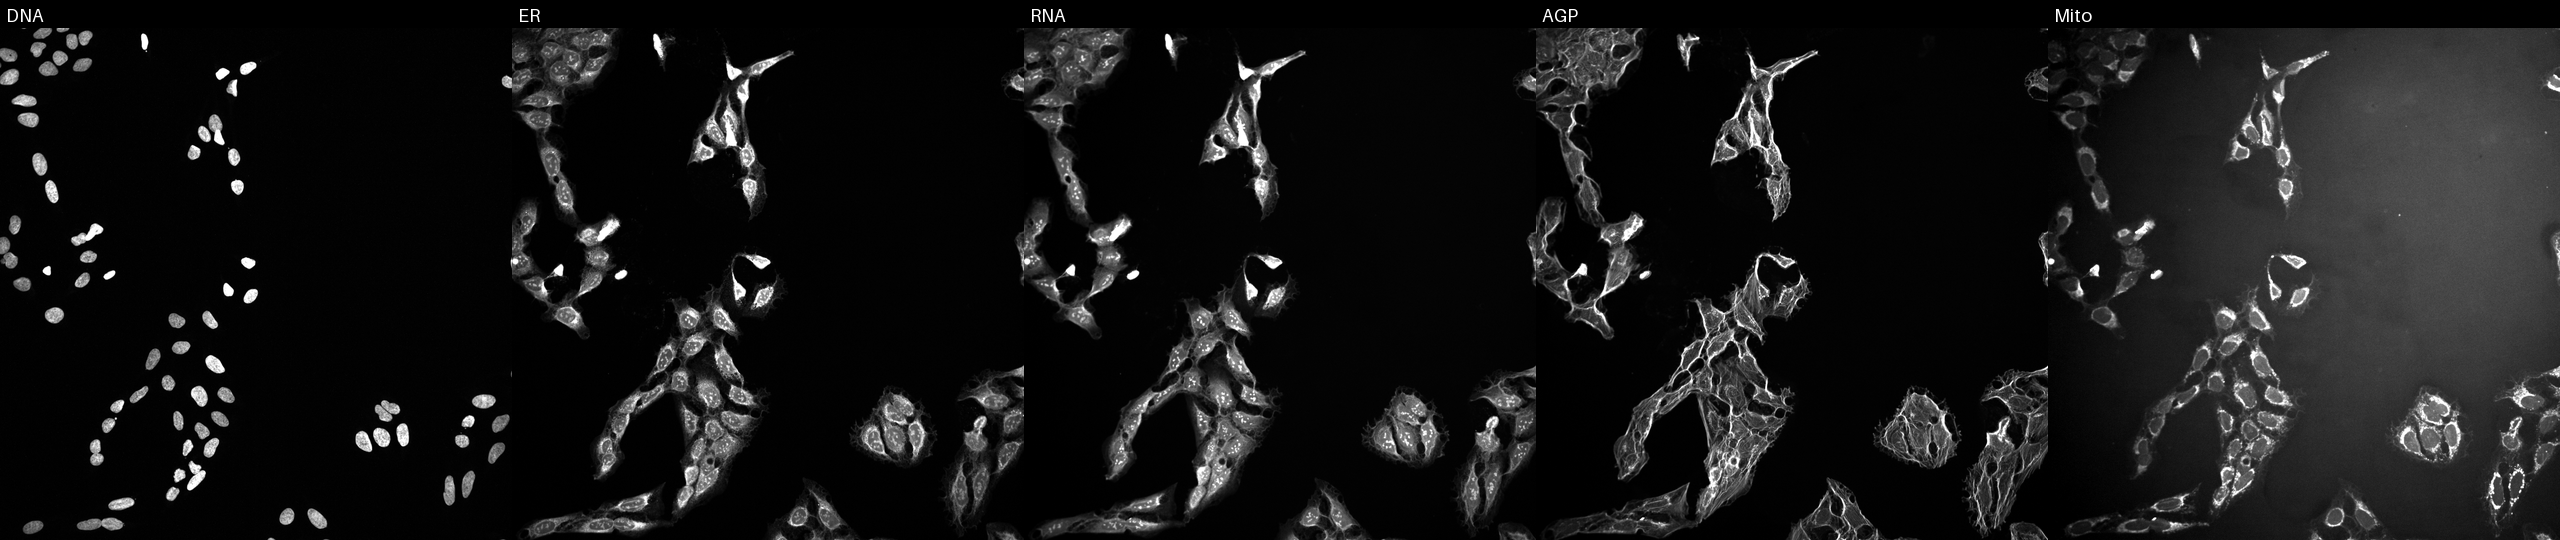
This image strip shows the five Cell Painting channels for a single field of U2OS cells treated with a small-molecule compound (InChIKey HKQYGTCOTHHOMP-UHFFFAOYSA-N). The five panels, left to right, show DNA, ER, RNA, AGP, and Mito.